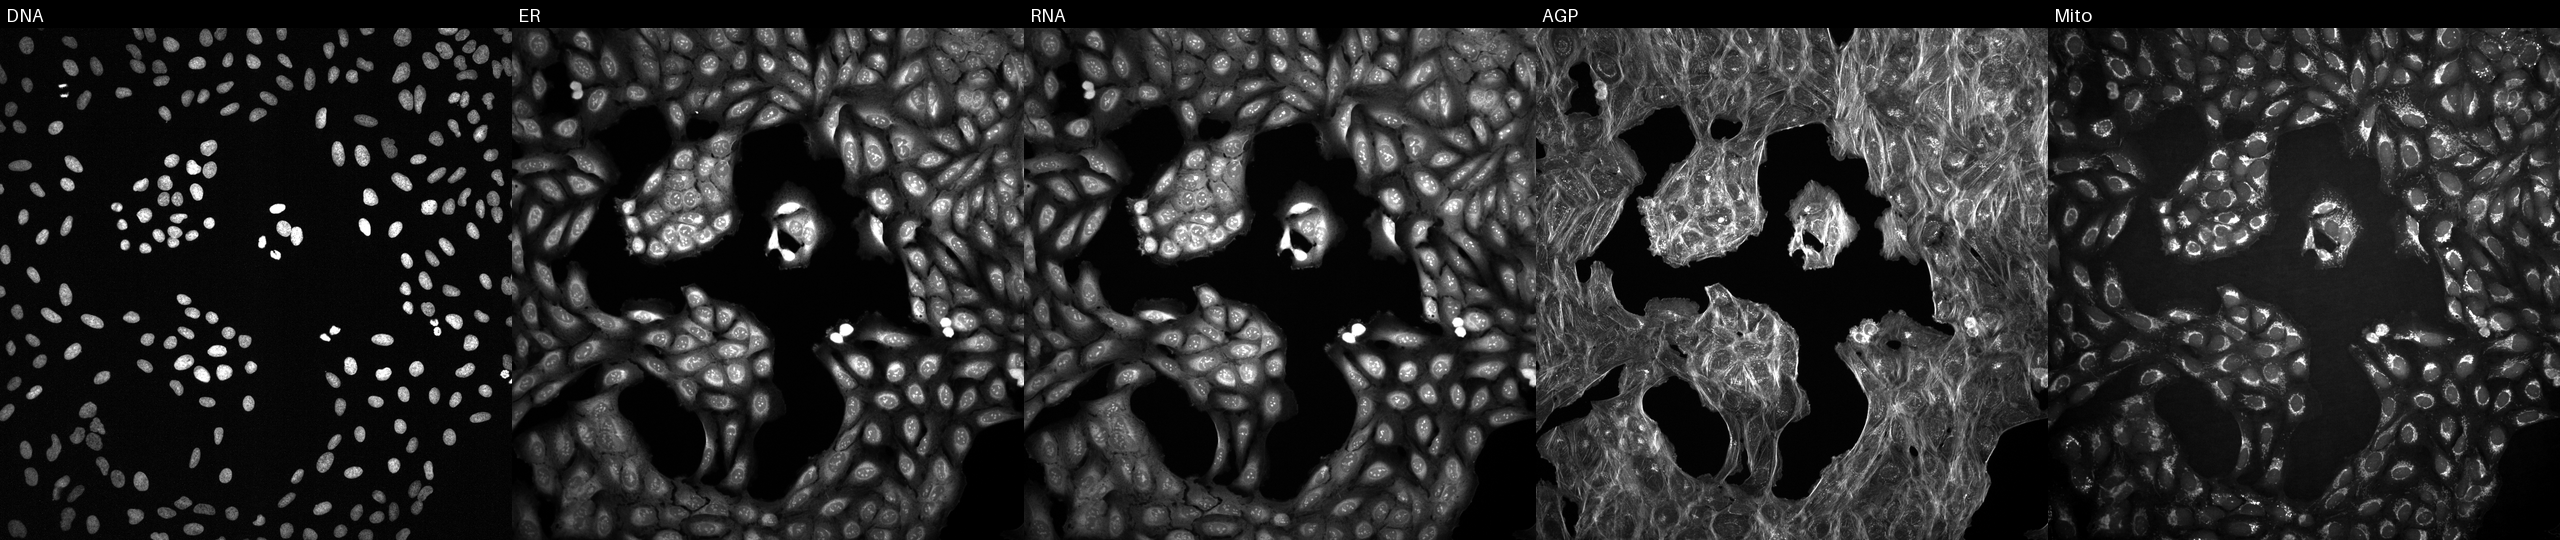
JUMP Cell Painting — COMPOUND plate. U2OS cells treated with a small-molecule compound (InChIKey RIIMEONQJAJJKH-UHFFFAOYSA-N) [SMILES: Cc1cc(C(=O)NCc2nc3ccccc3[nH]2)c2ccccc2n1]. From left to right: Hoechst 33342, concanavalin A, SYTO 14, phalloidin and WGA, MitoTracker. Source 2, plate 1053601763, well H03.